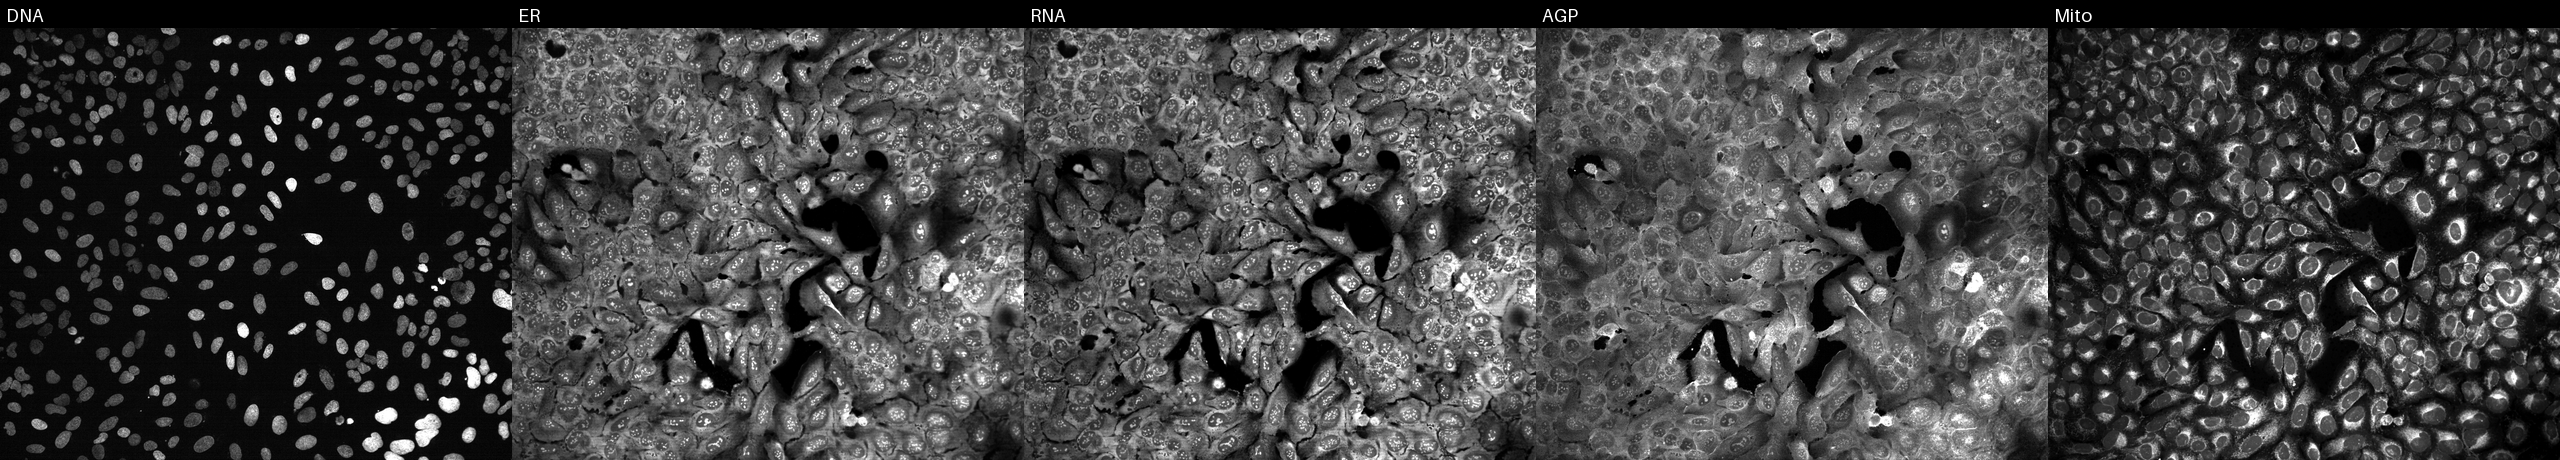
U2OS cells, Cell Painting assay, with POR knocked out by CRISPR. Panels show, left to right, DNA, ER, RNA, AGP, and Mito. Each panel is percentile-stretched 16-bit fluorescence.